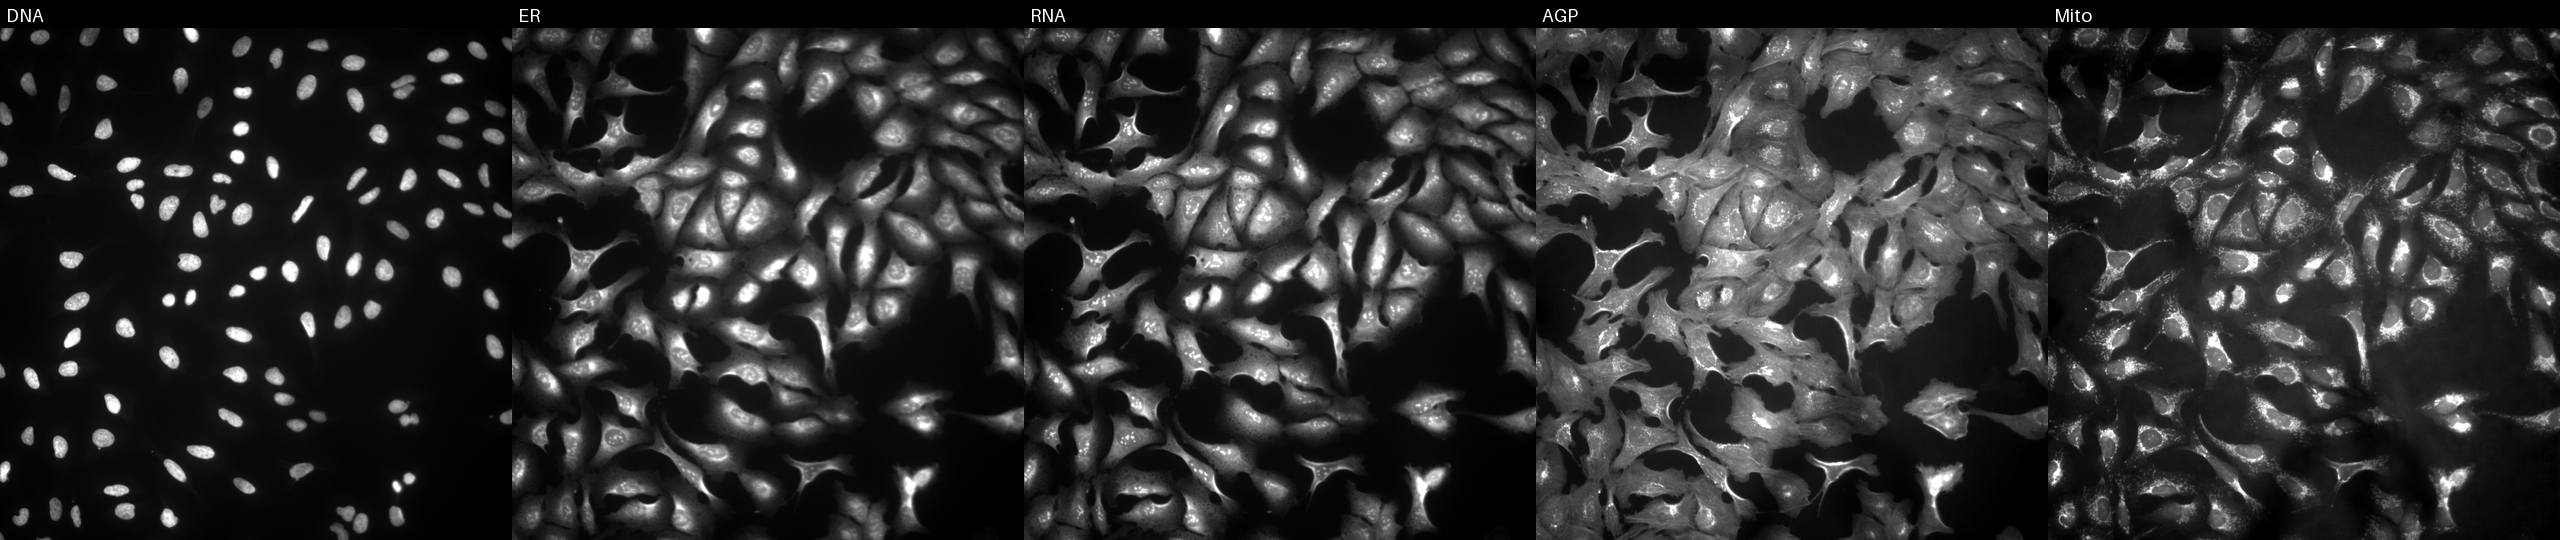
This image strip shows the five Cell Painting channels for a single field of U2OS cells with PDK2 overexpressed (ORF) (JUMP id JCP2022_901091). The five panels, left to right, show DNA, ER, RNA, AGP, and Mito. Source 4, plate BR00123506, well L20.